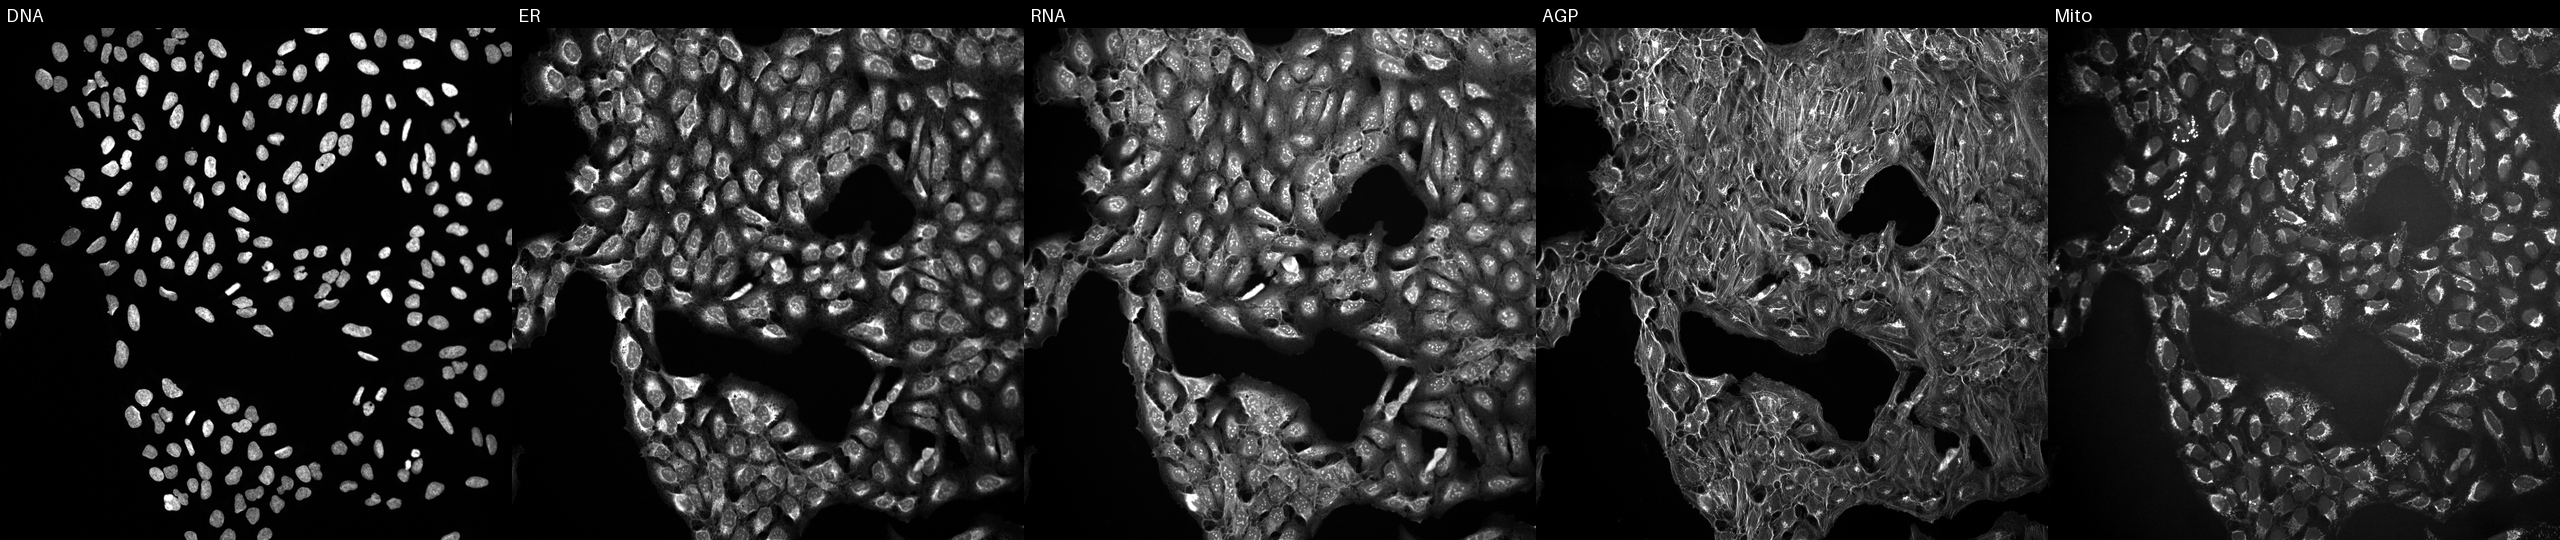
From left to right: DNA, ER, RNA, AGP, and Mito. U2OS osteosarcoma cells untreated (empty-well control) (JUMP id JCP2022_999999). Cell Painting assay, JUMP-CP dataset. Source 10, plate Dest210531-152324, well M15.